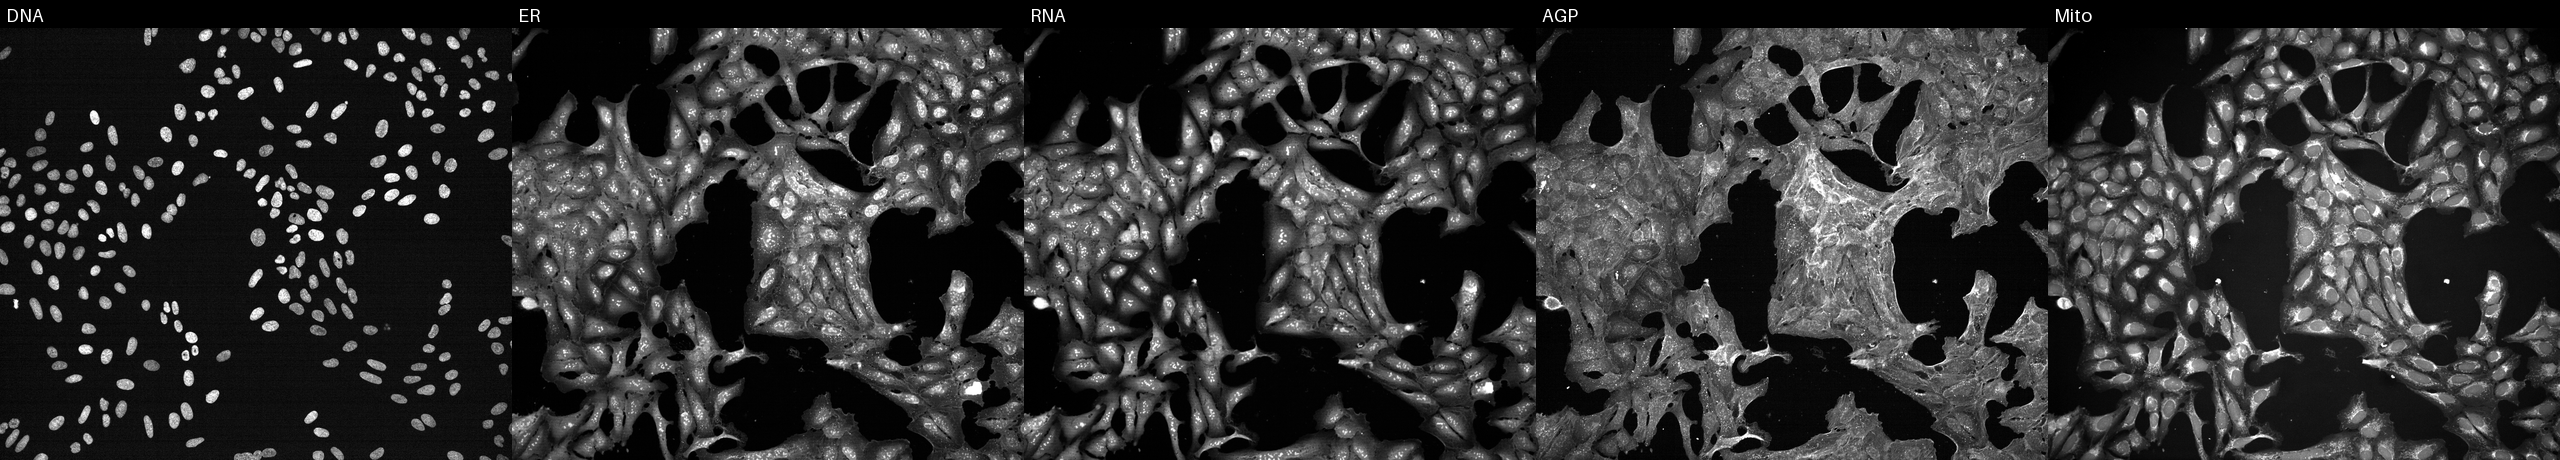
U2OS cells, Cell Painting assay, perturbed with a small-molecule compound (InChIKey BDNFQGRSKSQXRI-UHFFFAOYSA-N). Panels show, left to right, Hoechst 33342, concanavalin A, SYTO 14, phalloidin and WGA, MitoTracker. Each panel is percentile-stretched 16-bit fluorescence.